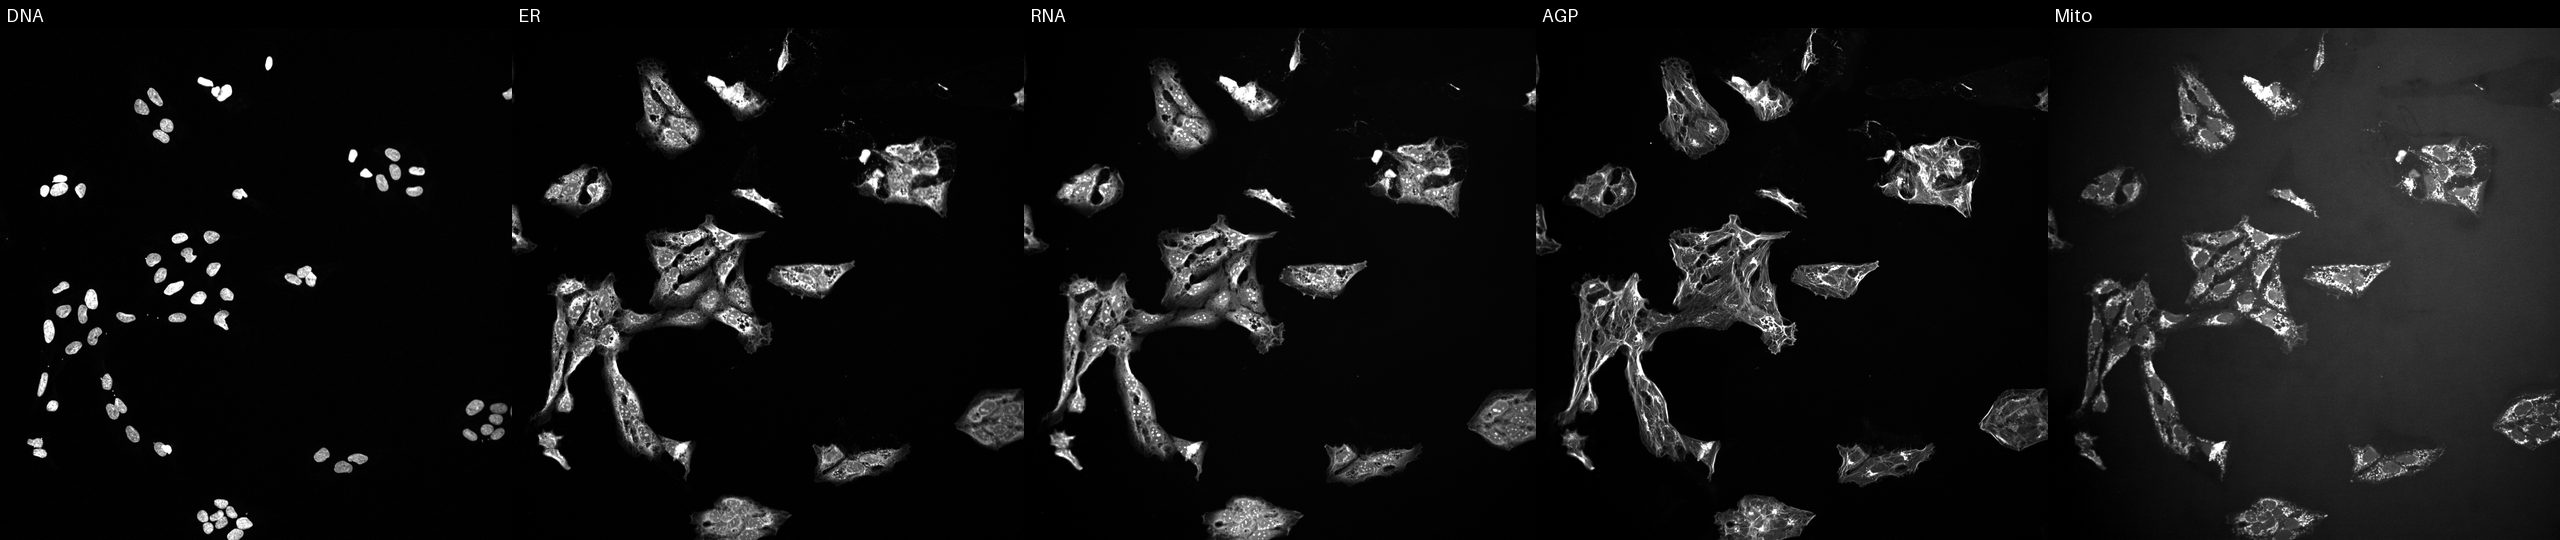
This image strip shows the five Cell Painting channels for a single field of U2OS cells perturbed with a small-molecule compound (InChIKey SCELLOWTHJGVIC-UHFFFAOYSA-N) (JUMP id JCP2022_082234). From left to right: DNA (nuclei); ER (endoplasmic reticulum); RNA (nucleoli and cytoplasmic RNA); AGP (actin cytoskeleton, Golgi, and plasma membrane); Mito (mitochondria). Source 10, plate Dest210727-153003, well J17.